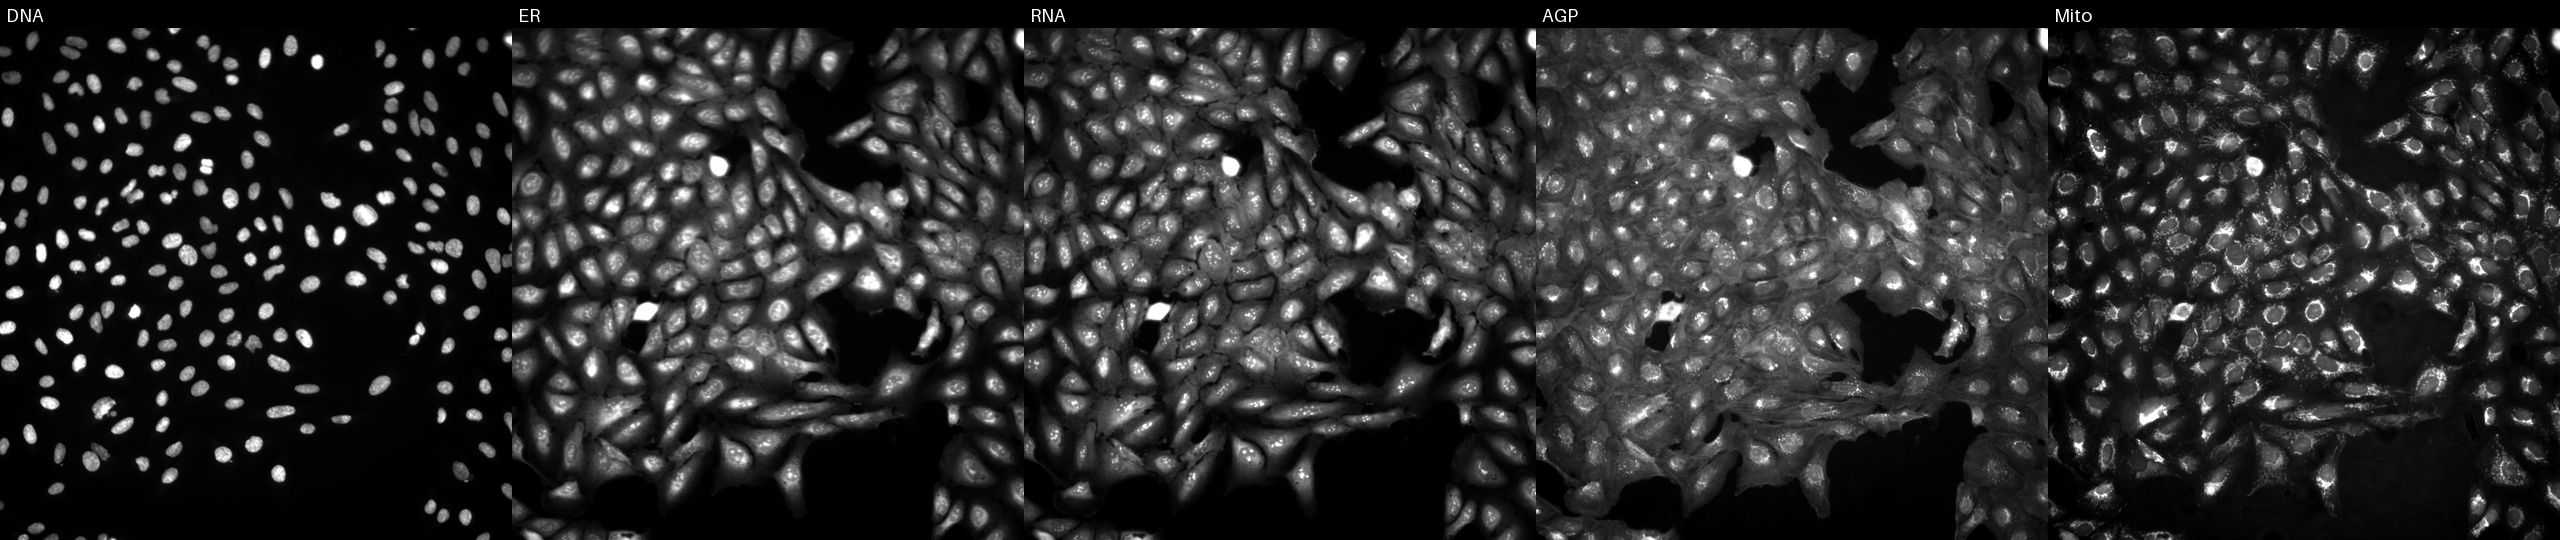
JUMP Cell Painting — ORF plate. U2OS cells untreated (empty-well control) (JUMP id JCP2022_999999). Panels show, left to right, DNA (nuclei); ER (endoplasmic reticulum); RNA (nucleoli and cytoplasmic RNA); AGP (actin cytoskeleton, Golgi, and plasma membrane); Mito (mitochondria).